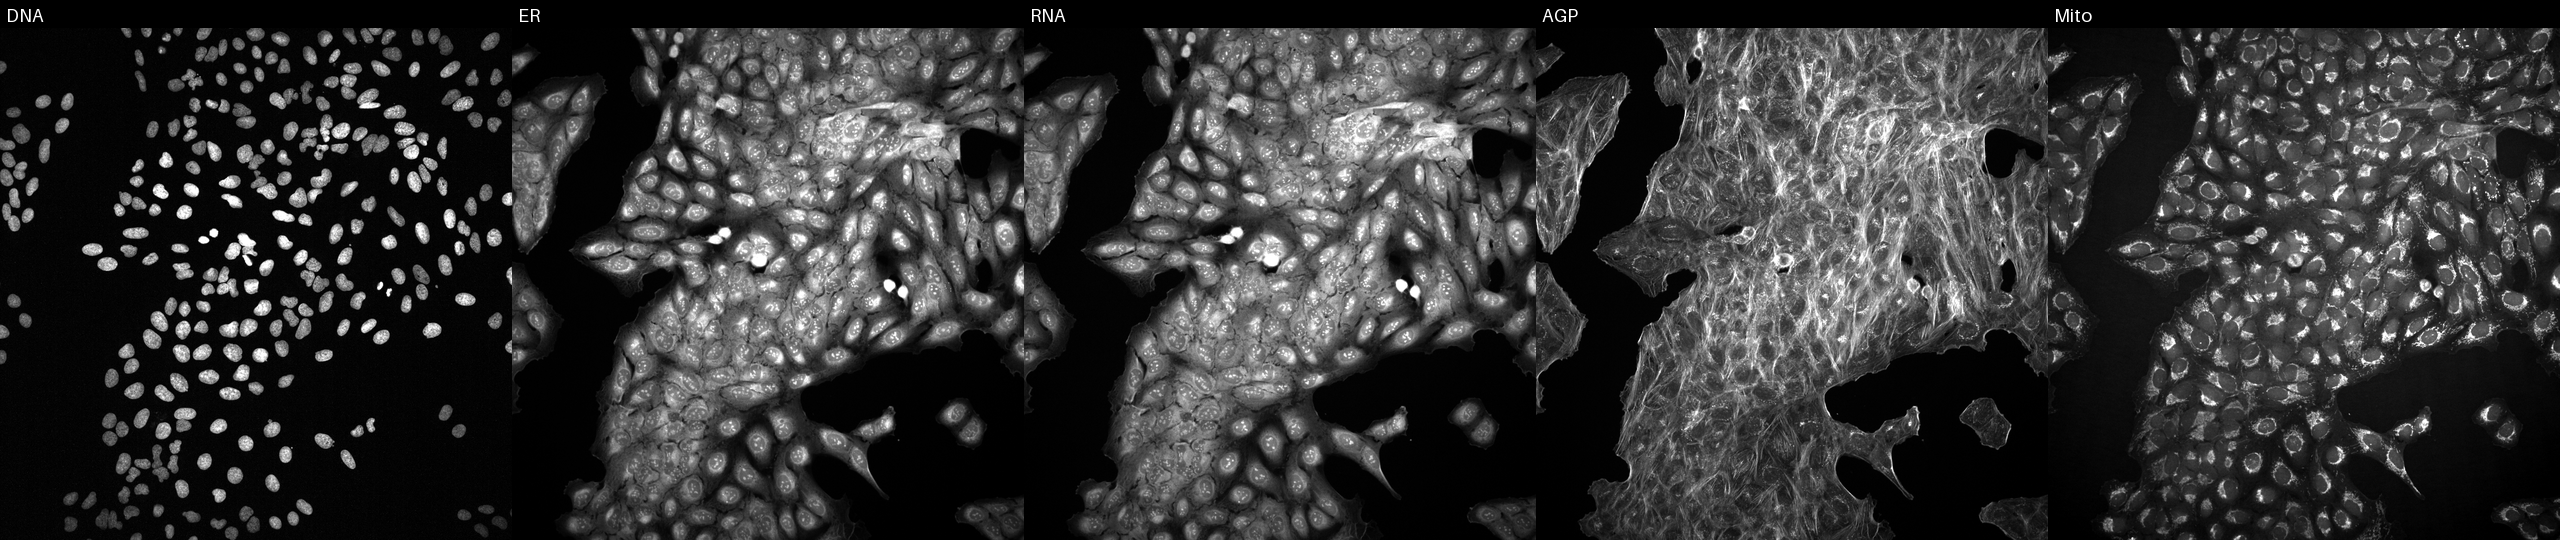
This image strip shows the five Cell Painting channels for a single field of U2OS cells with an unidentified perturbation (not annotated in JUMP metadata). Panels show, left to right, Hoechst 33342, concanavalin A, SYTO 14, phalloidin and WGA, MitoTracker. Source 2, plate 1053601756, well H07.